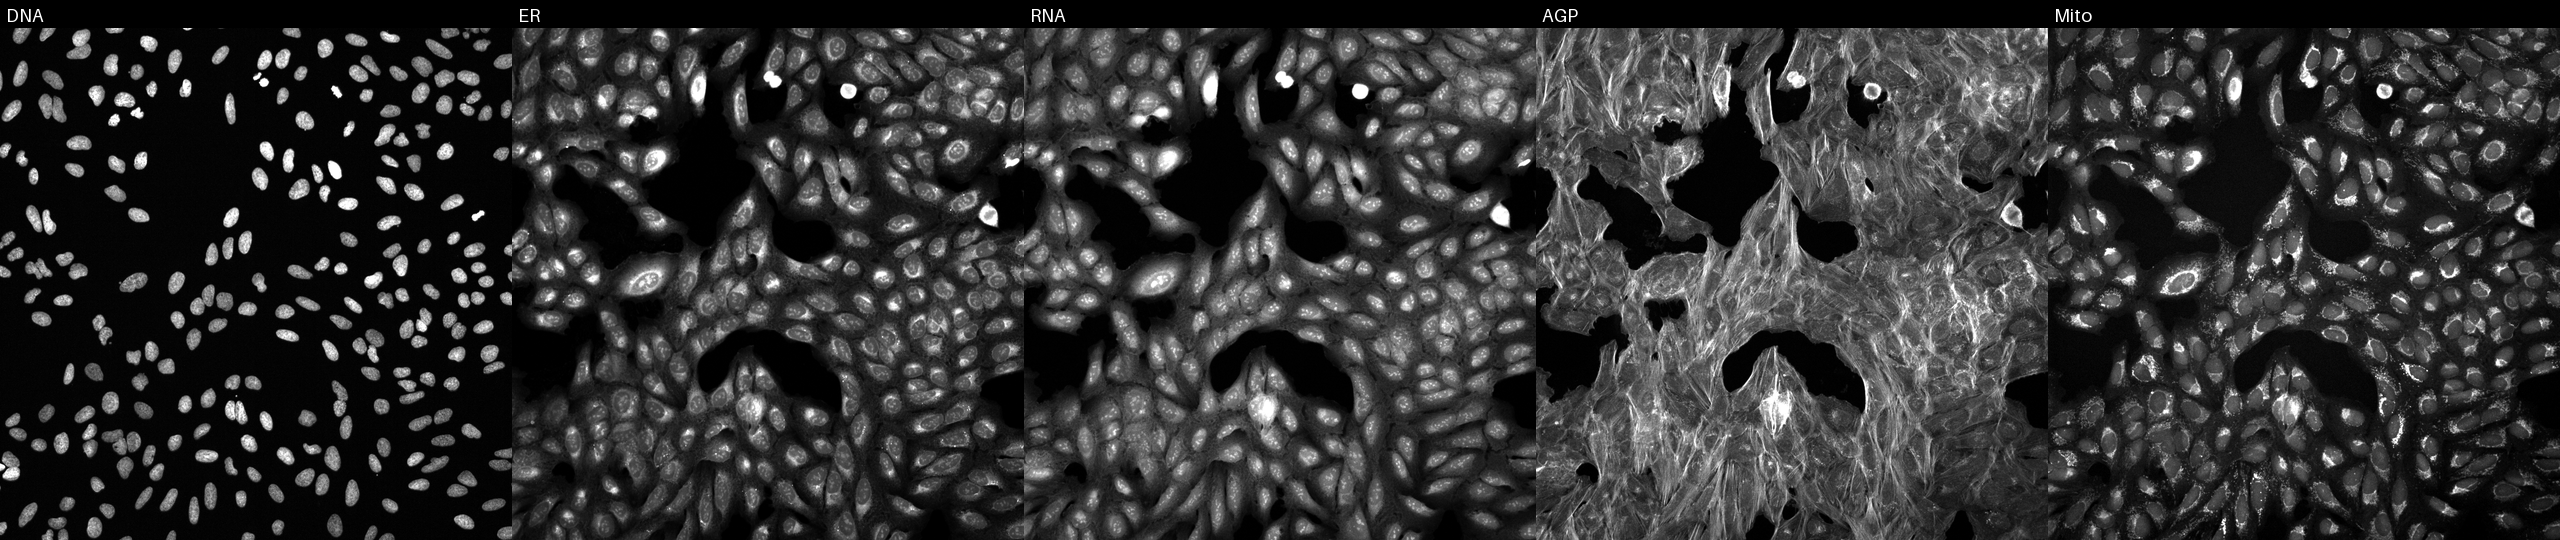
This image strip shows the five Cell Painting channels for a single field of U2OS cells treated with a small-molecule compound (InChIKey XDFKWGIBQMHSOH-UHFFFAOYSA-N). The five panels, left to right, show DNA (nuclei); ER (endoplasmic reticulum); RNA (nucleoli and cytoplasmic RNA); AGP (actin cytoskeleton, Golgi, and plasma membrane); Mito (mitochondria).